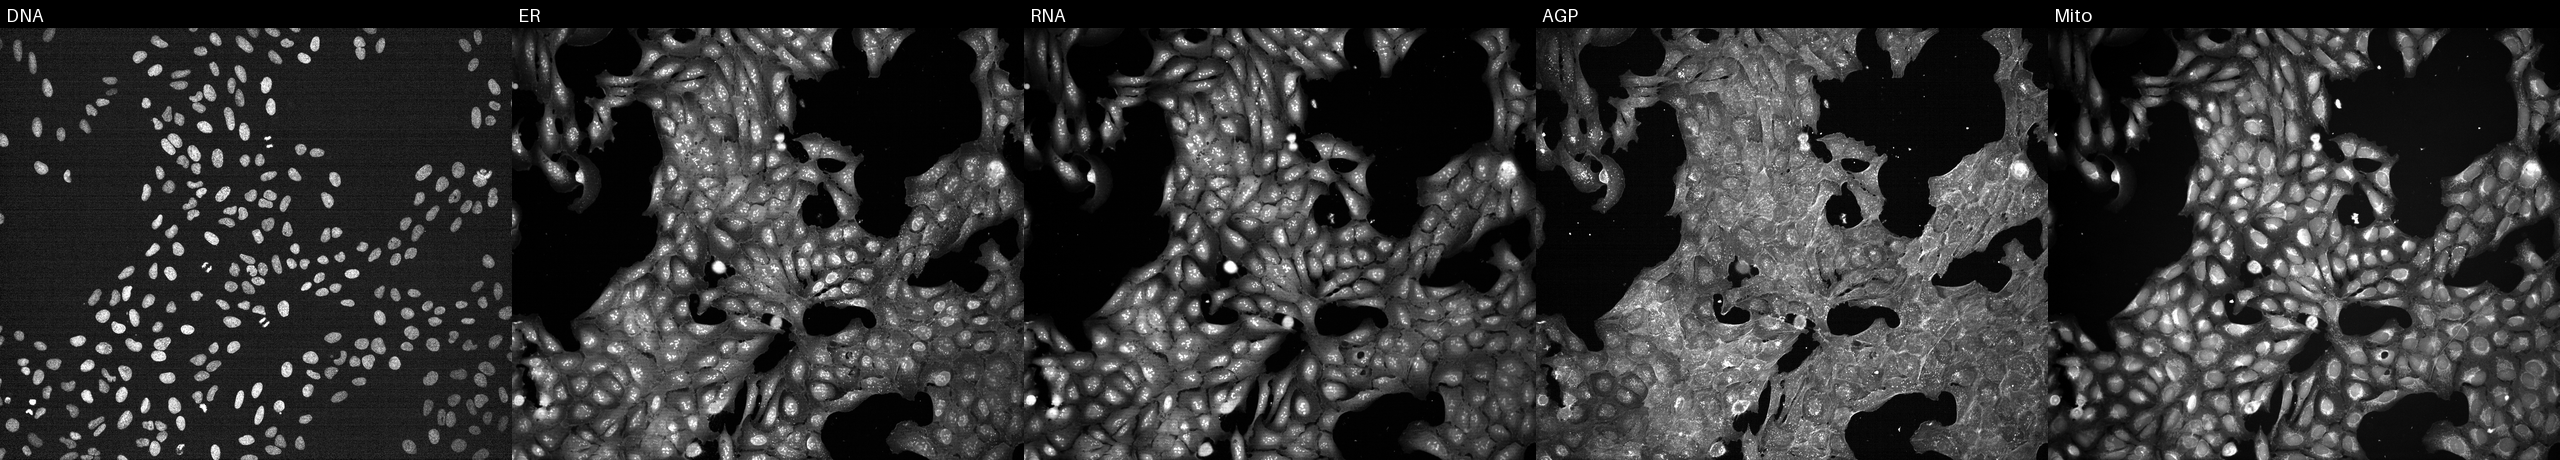
High-content fluorescence microscopy (Cell Painting). Cell line: U2OS. Perturbation: perturbed with a small-molecule compound (JUMP id JCP2022_042354). From left to right: DNA (nuclei); ER (endoplasmic reticulum); RNA (nucleoli and cytoplasmic RNA); AGP (actin cytoskeleton, Golgi, and plasma membrane); Mito (mitochondria).